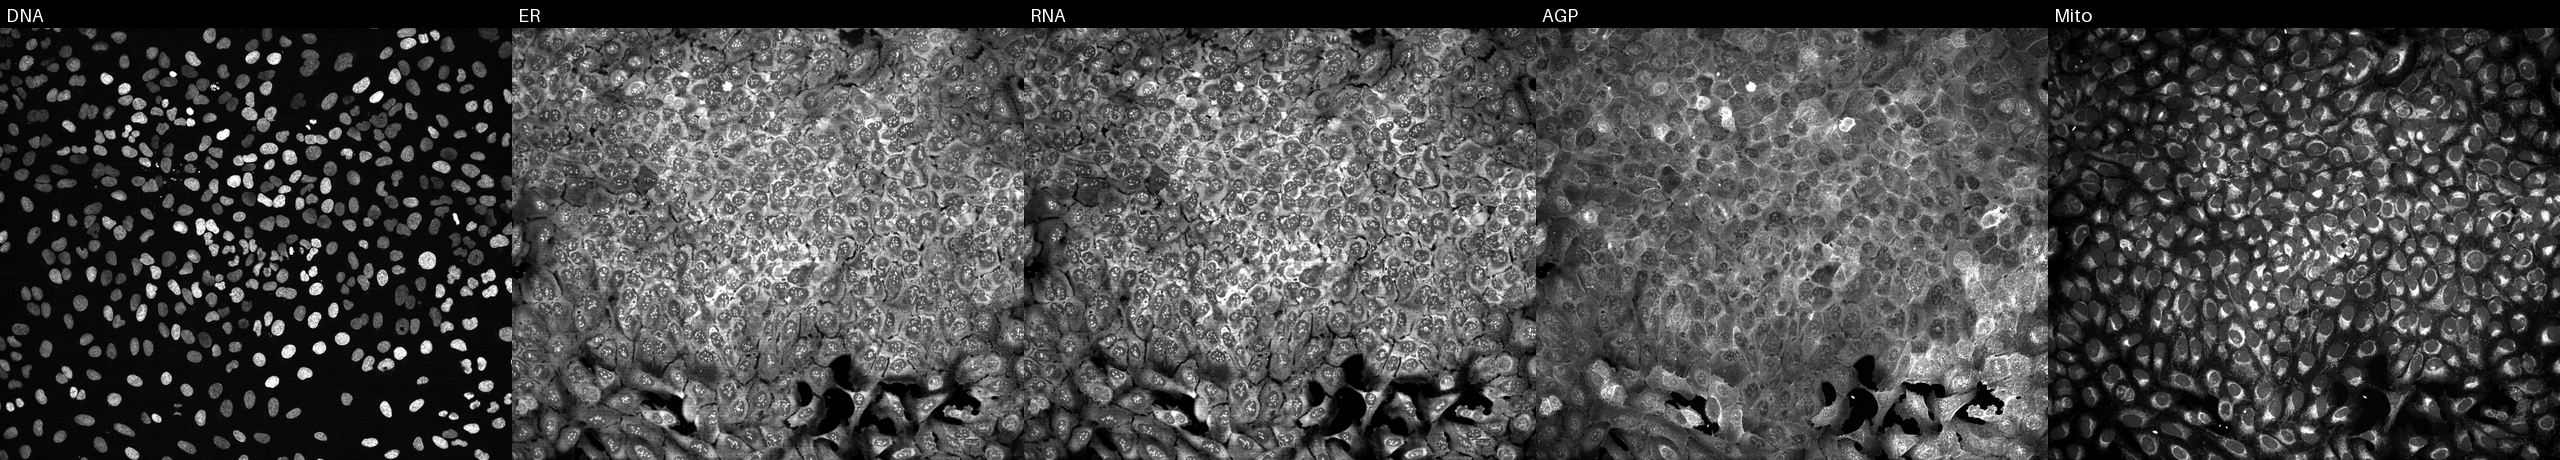
U2OS cells, Cell Painting assay, following CRISPR knockout of JMJD6. Channels (left→right): Hoechst 33342, concanavalin A, SYTO 14, phalloidin and WGA, MitoTracker. Each panel is percentile-stretched 16-bit fluorescence.